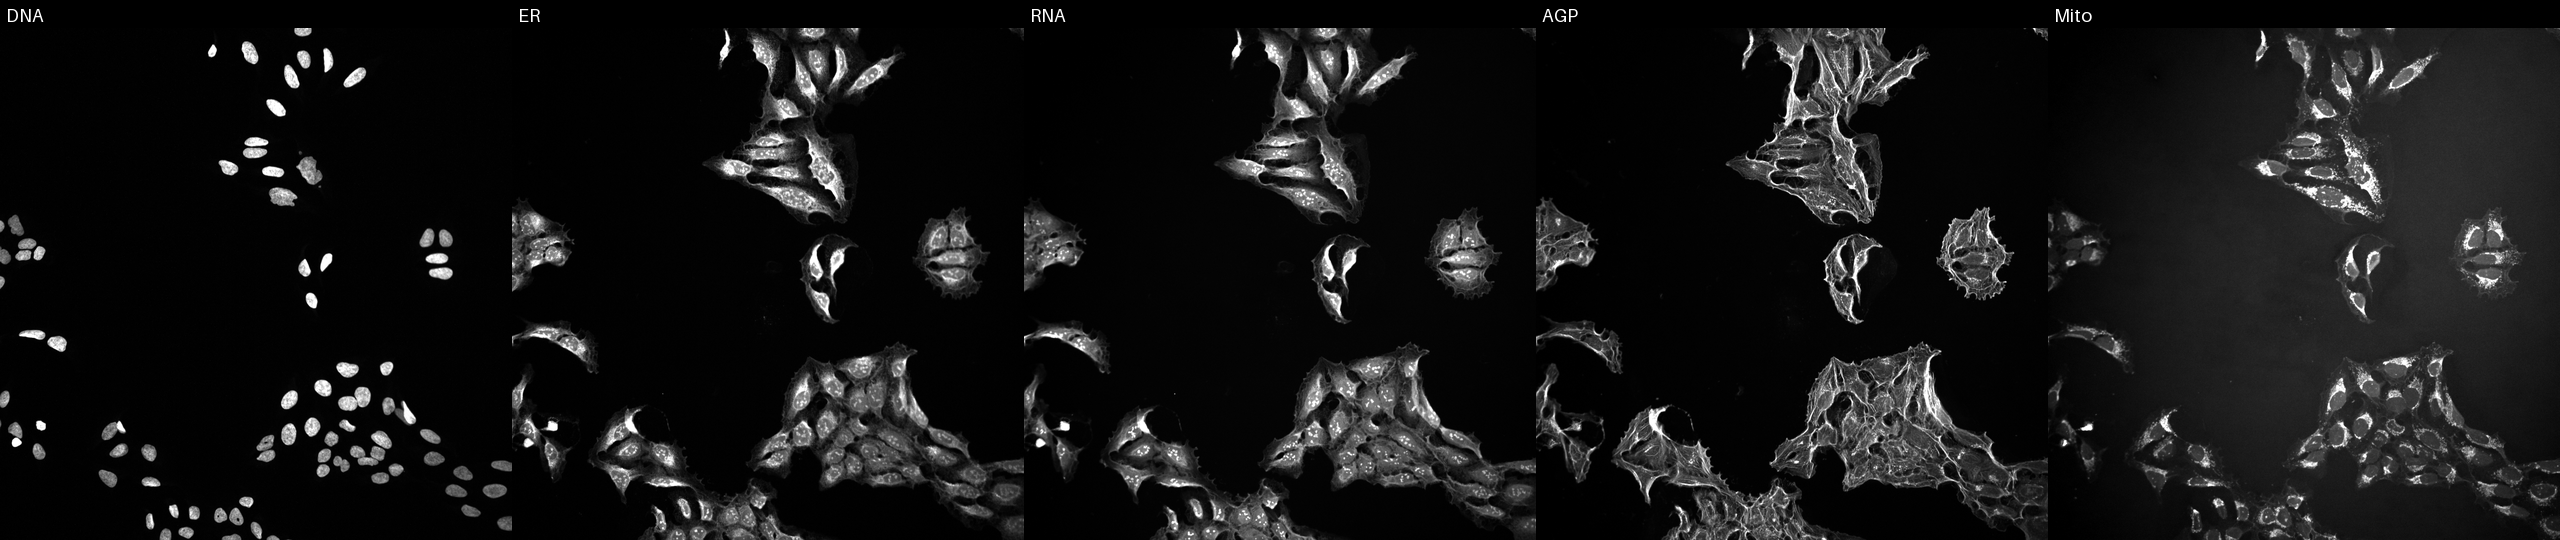
High-content fluorescence microscopy (Cell Painting). Cell line: U2OS. Perturbation: perturbed with a small-molecule compound. Panels show, left to right, DNA (nuclei); ER (endoplasmic reticulum); RNA (nucleoli and cytoplasmic RNA); AGP (actin cytoskeleton, Golgi, and plasma membrane); Mito (mitochondria).